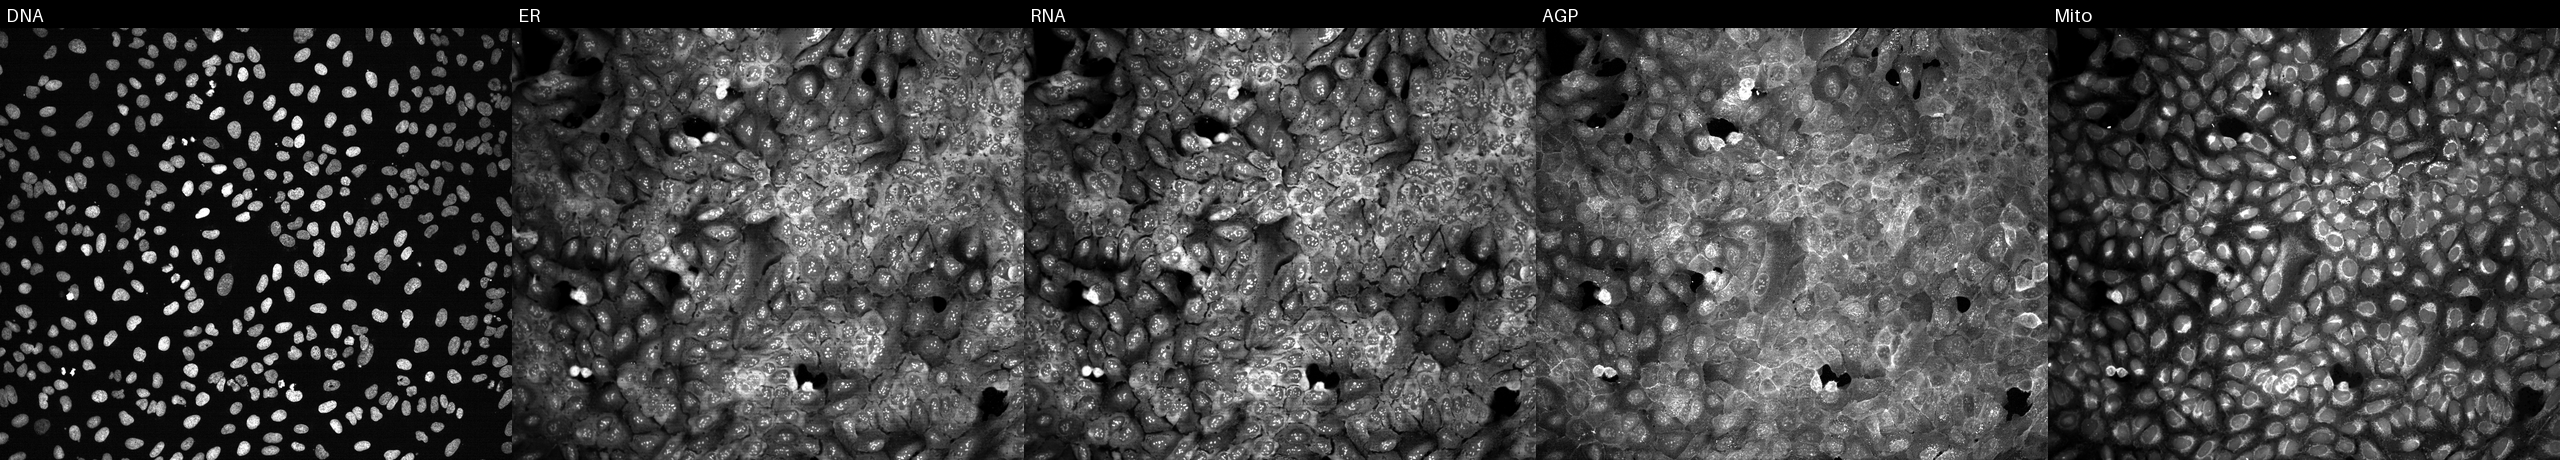
This image strip shows the five Cell Painting channels for a single field of U2OS cells following CRISPR knockout of KIF3A (JUMP id JCP2022_803681). Channels (left→right): Hoechst 33342, concanavalin A, SYTO 14, phalloidin and WGA, MitoTracker. Source 13, plate CP-CC9-R5-01, well D21.